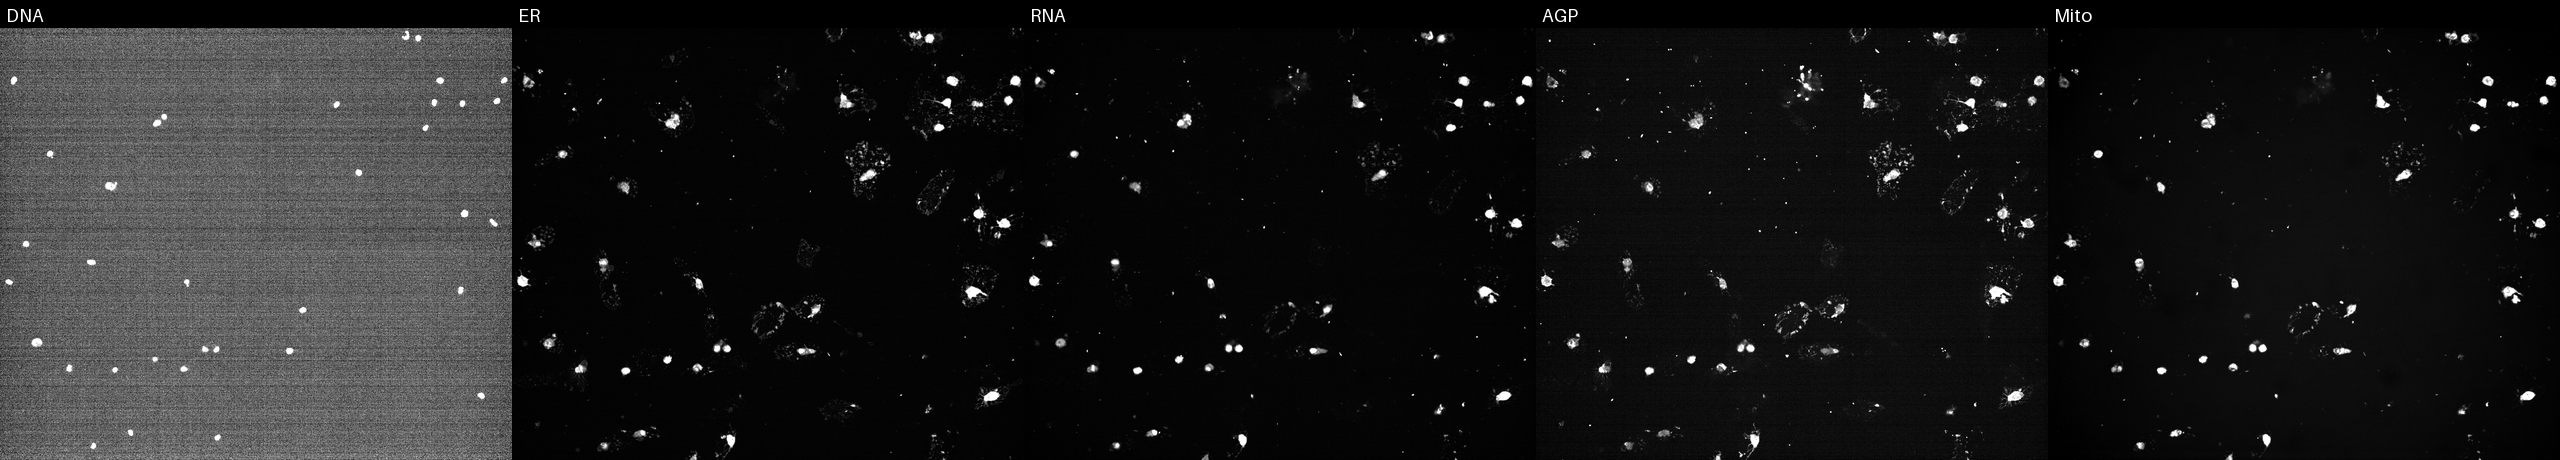
High-content fluorescence microscopy (Cell Painting). Cell line: U2OS. Perturbation: exposed to a small-molecule compound (InChIKey XUZQTIZWMHMWOC-UHFFFAOYSA-N) [SMILES: CC(=O)C(NC(=O)c1cccc(-c2ccccc2)n1)C(O)NC(CC(C)C)B(O)O] (JUMP id JCP2022_106219). Panels show, left to right, DNA, ER, RNA, AGP, and Mito.